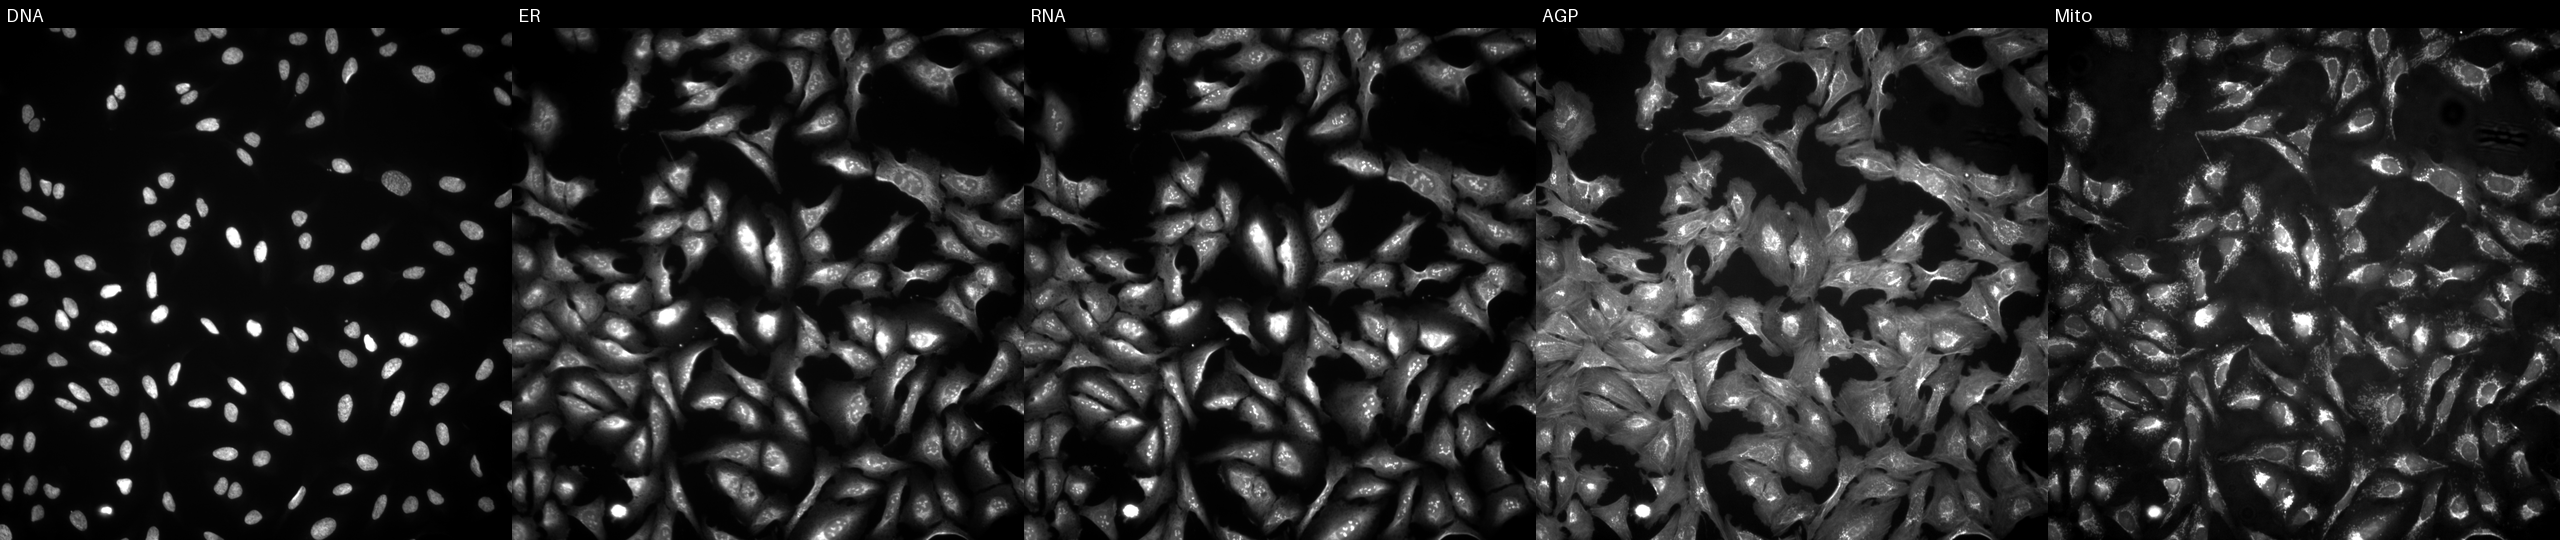
Five-channel Cell Painting image of U2OS cells with OR10W1 overexpressed (ORF) (JUMP id JCP2022_908461). Panels show, left to right, DNA (nuclei); ER (endoplasmic reticulum); RNA (nucleoli and cytoplasmic RNA); AGP (actin cytoskeleton, Golgi, and plasma membrane); Mito (mitochondria).